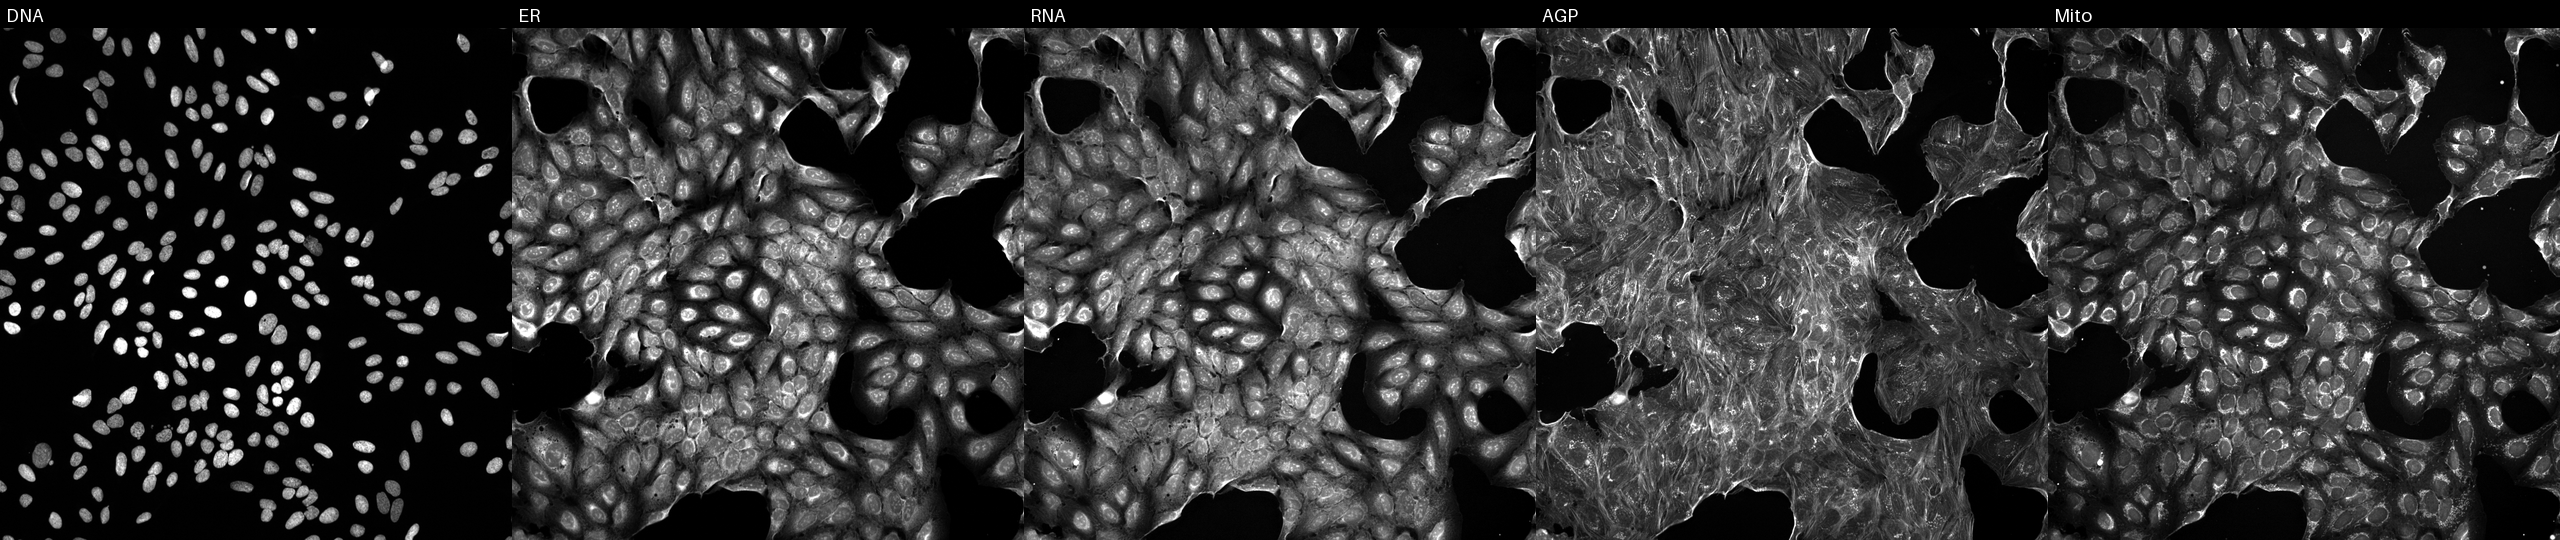
High-content fluorescence microscopy (Cell Painting). Cell line: U2OS. Perturbation: exposed to a small-molecule compound [SMILES: Nc1cc(F)ccc1NC(=O)C=Cc1cnn(CC=Cc2ccccc2)c1] (JUMP id JCP2022_007175). Channels (left→right): Hoechst 33342, concanavalin A, SYTO 14, phalloidin and WGA, MitoTracker. Source 5, plate ACPJUM032, well N04.